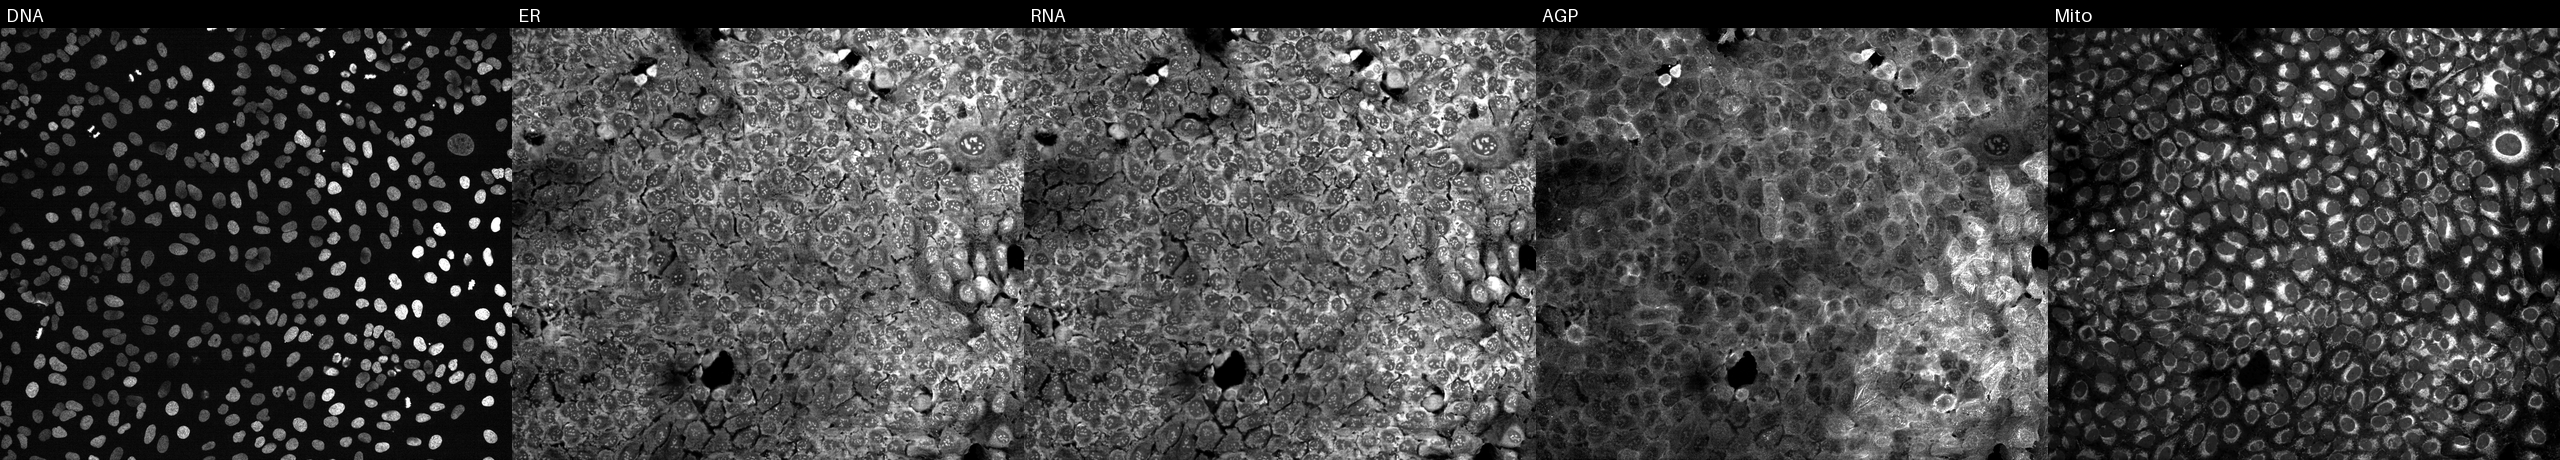
This image strip shows the five Cell Painting channels for a single field of U2OS cells with no CRISPR guide (negative control). Panels show, left to right, DNA, ER, RNA, AGP, and Mito. Source 13, plate CP-CC9-R2-01, well B02.